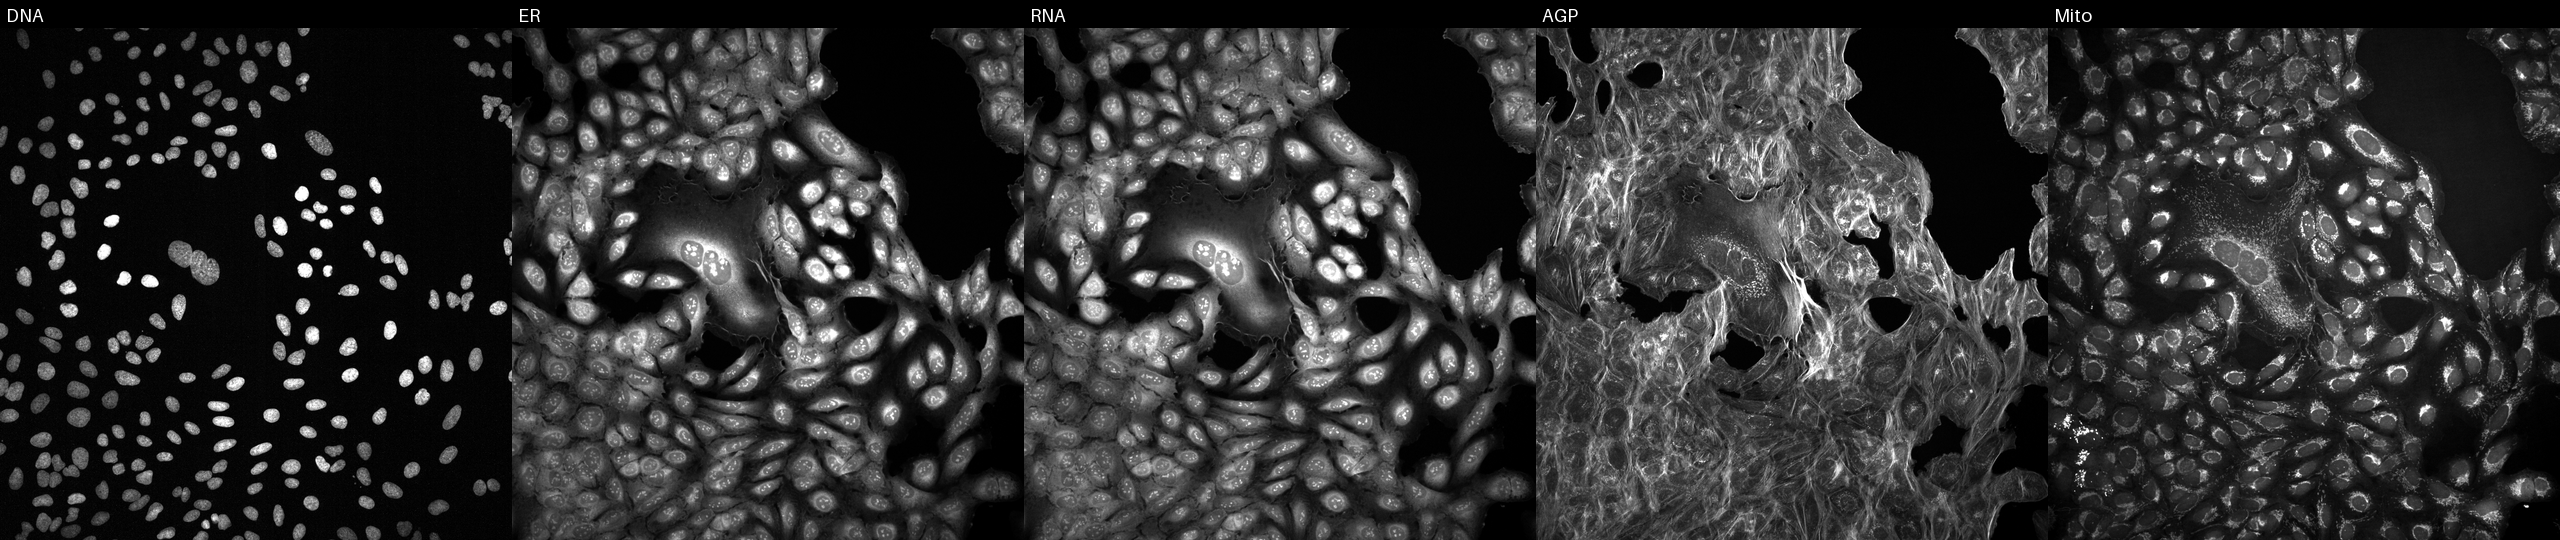
JUMP Cell Painting — COMPOUND plate. U2OS cells with an unidentified perturbation (not annotated in JUMP metadata). The five panels, left to right, show DNA, ER, RNA, AGP, and Mito. Source 2, plate 1053601756, well P05.